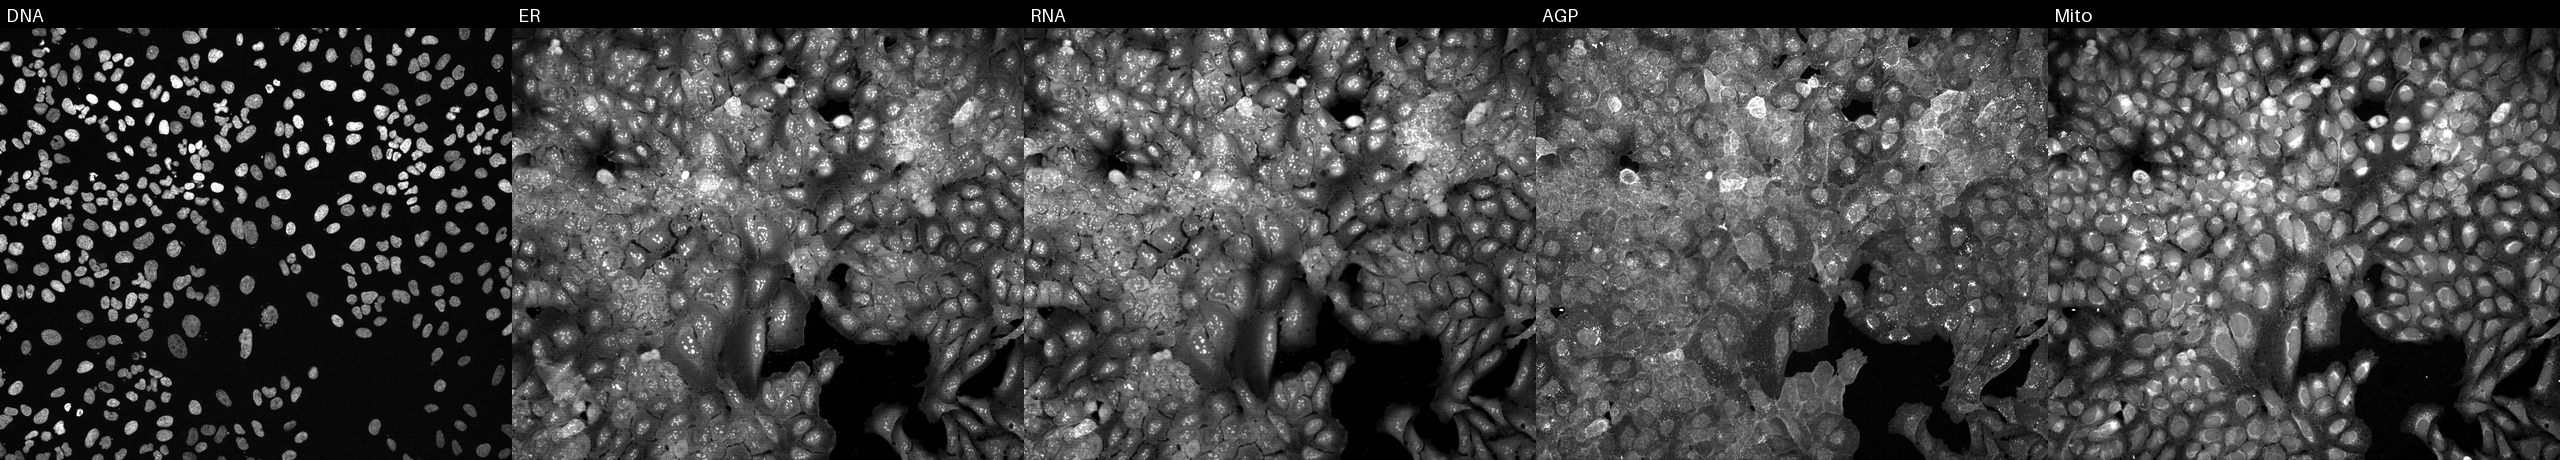
From left to right: DNA (nuclei); ER (endoplasmic reticulum); RNA (nucleoli and cytoplasmic RNA); AGP (actin cytoskeleton, Golgi, and plasma membrane); Mito (mitochondria). U2OS osteosarcoma cells with ATP6V1C2 knocked out by CRISPR. Cell Painting assay, JUMP-CP dataset.